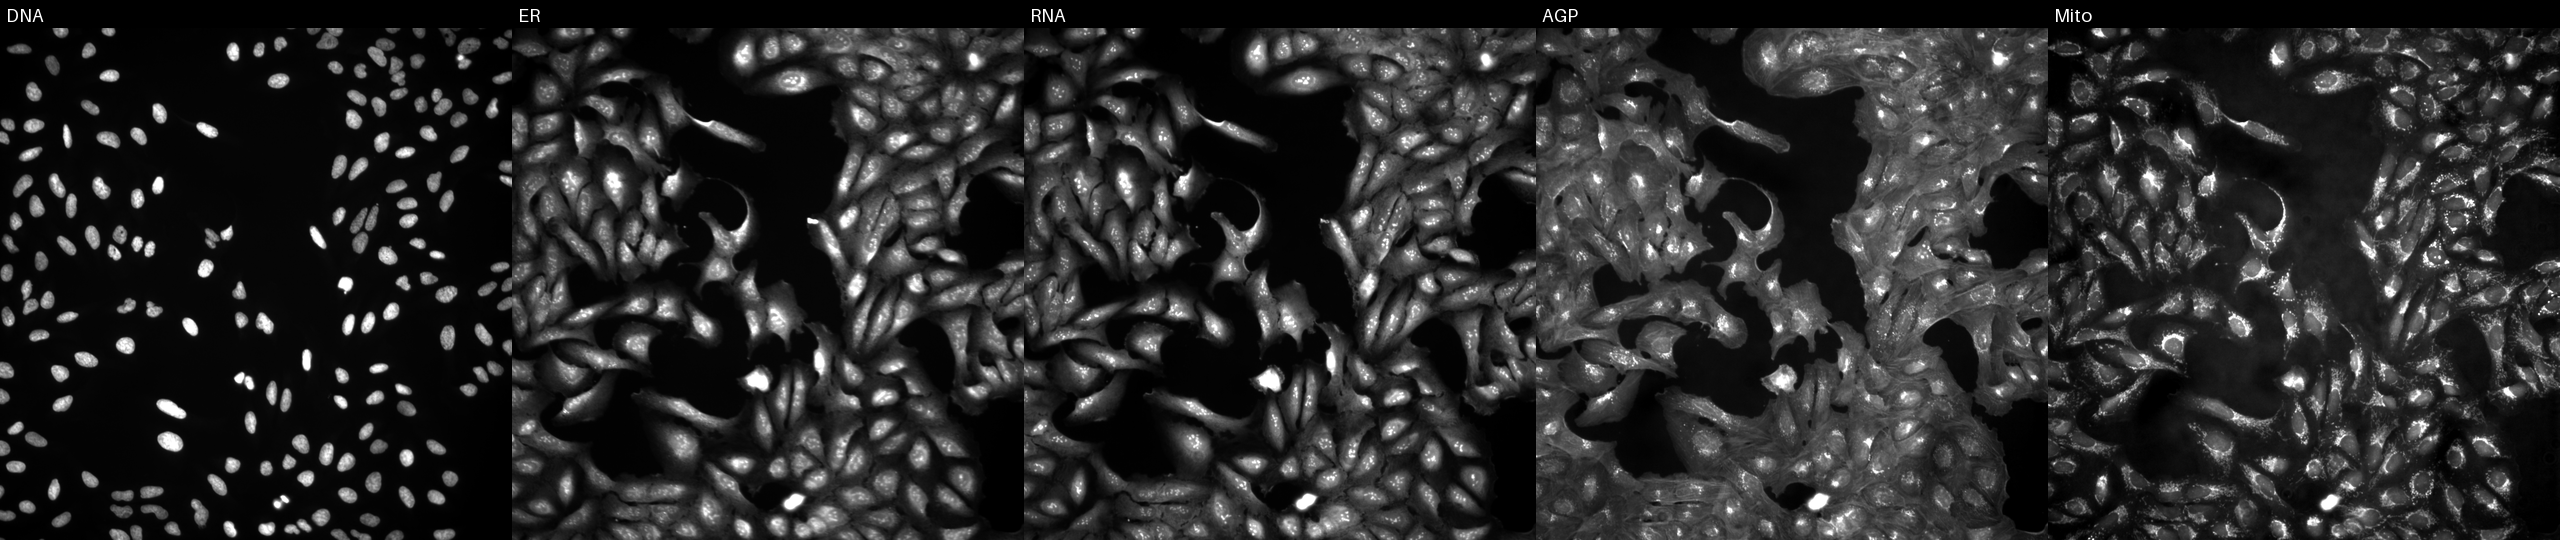
High-content fluorescence microscopy (Cell Painting). Cell line: U2OS. Perturbation: in an empty control well (no perturbation). Panels show, left to right, DNA (nuclei); ER (endoplasmic reticulum); RNA (nucleoli and cytoplasmic RNA); AGP (actin cytoskeleton, Golgi, and plasma membrane); Mito (mitochondria). Source 4, plate BR00123946, well L12.